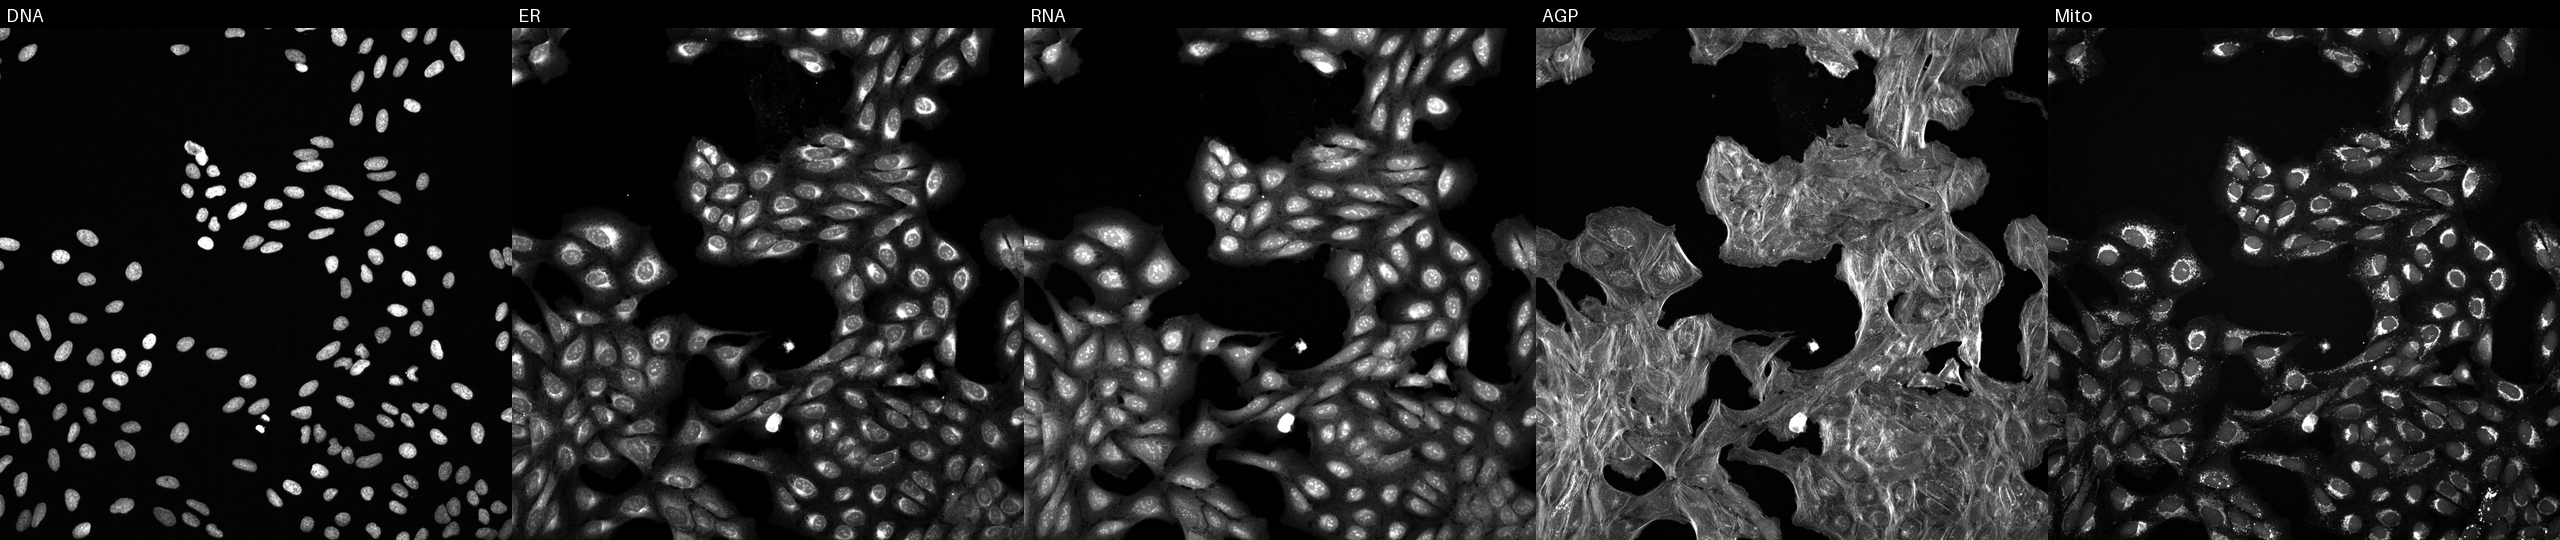
From left to right: Hoechst 33342, concanavalin A, SYTO 14, phalloidin and WGA, MitoTracker. U2OS osteosarcoma cells treated with DMSO vehicle only (negative control) (JUMP id JCP2022_033924). Cell Painting assay, JUMP-CP dataset. Source 6, plate 110000293081, well L10.